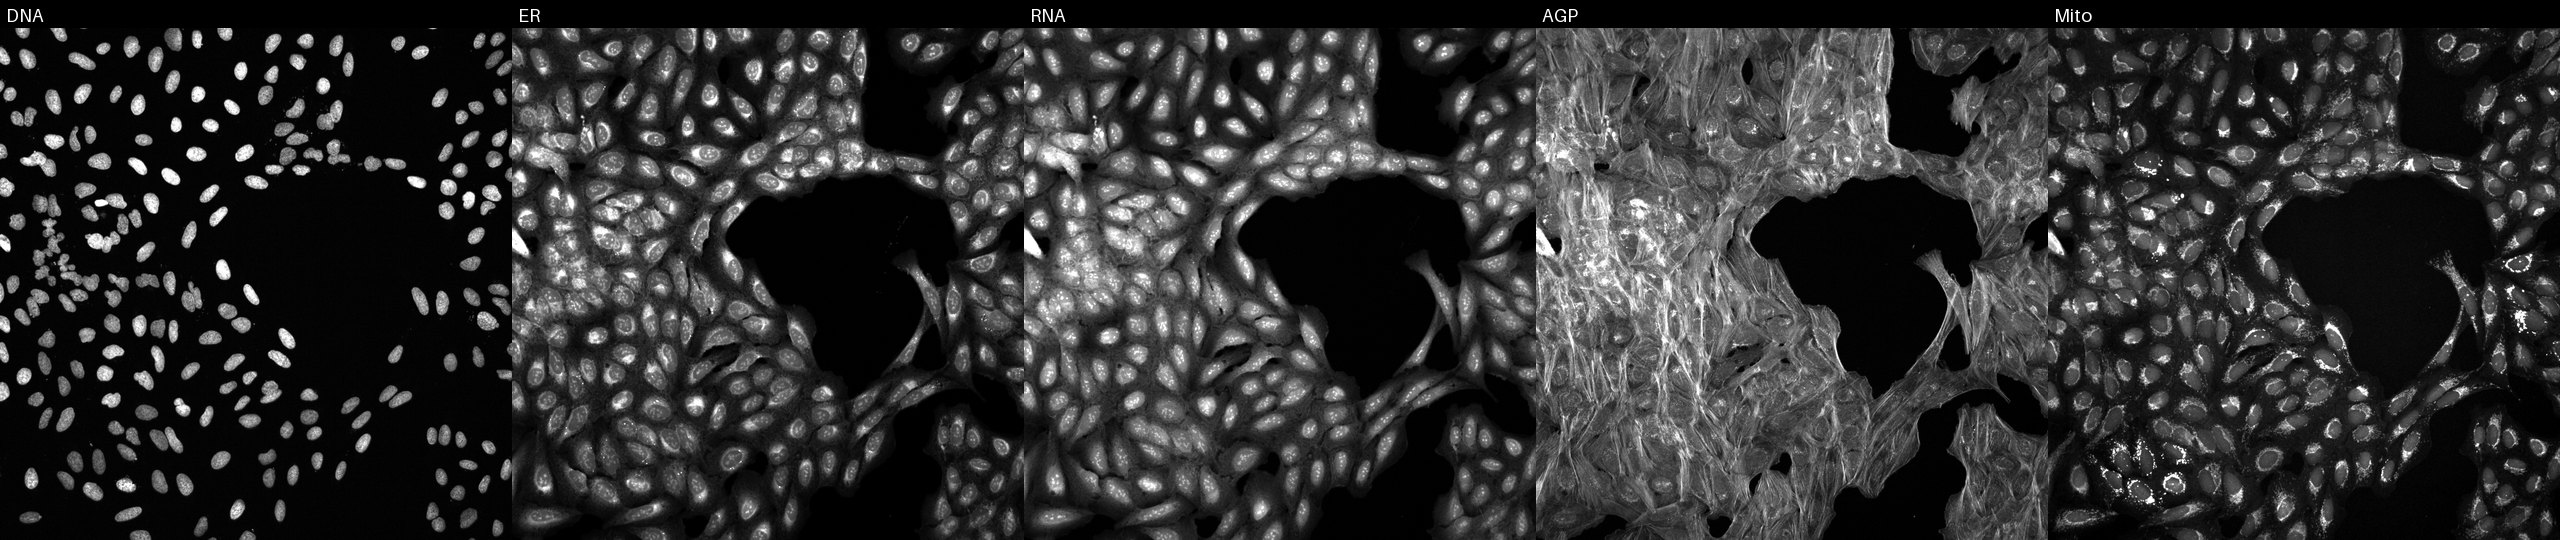
Five-channel Cell Painting image of U2OS cells exposed to a small-molecule compound. Panels show, left to right, DNA, ER, RNA, AGP, and Mito. Source 6, plate 110000293083, well N10.